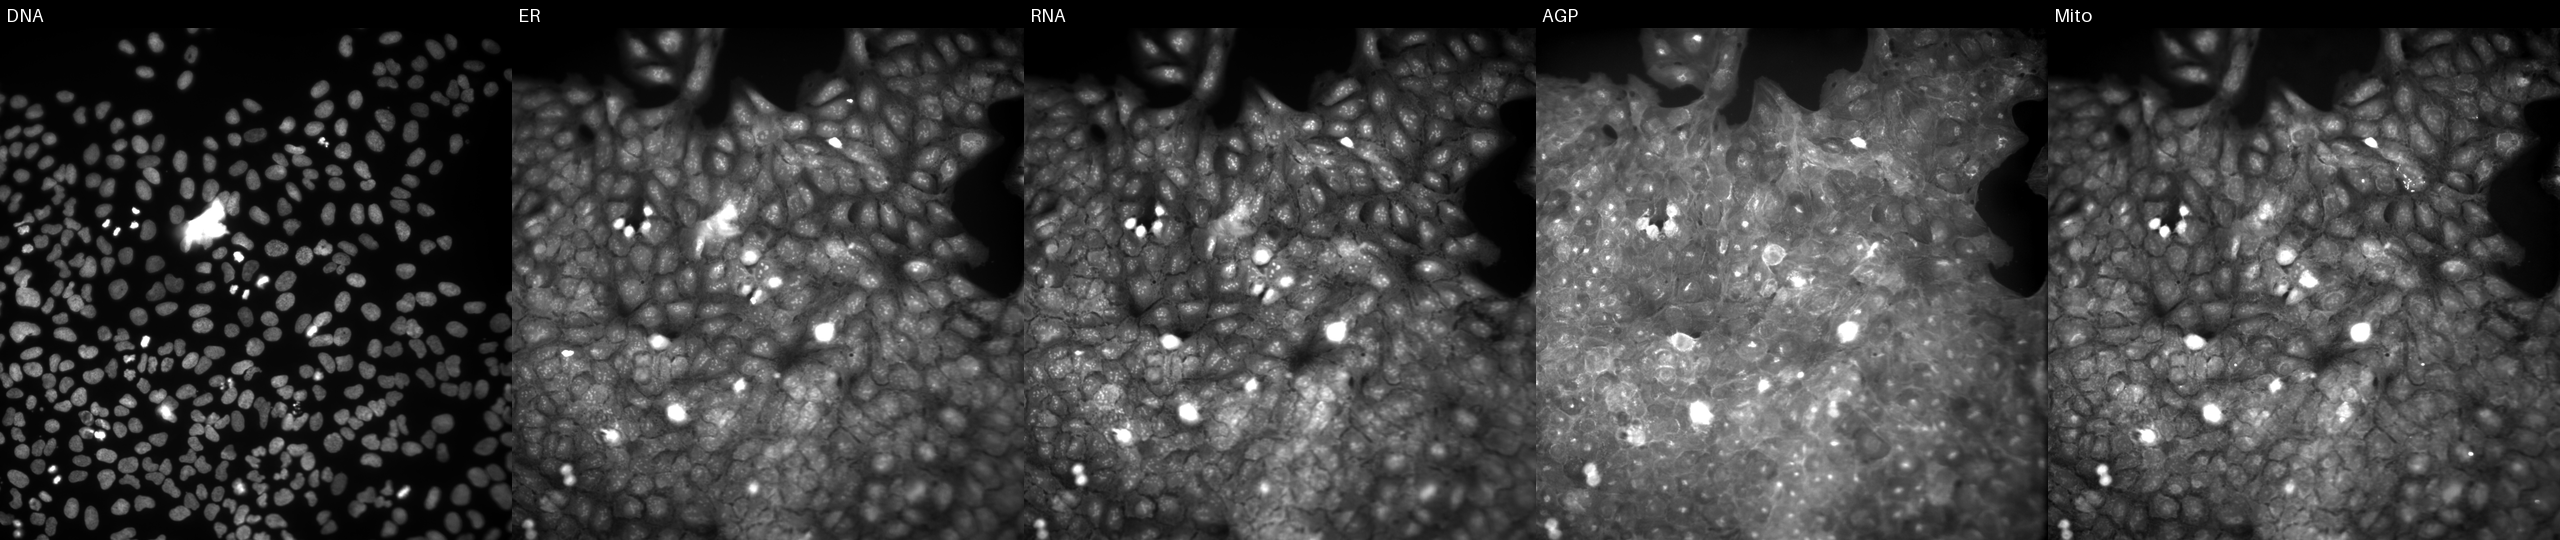
This image strip shows the five Cell Painting channels for a single field of U2OS cells treated with a small-molecule compound (InChIKey AQTNTPKTHVSGJN-UHFFFAOYSA-N) [SMILES: COc1ccc(-n2c(O)cc(Cc3ccccc3)c2O)cc1]. From left to right: DNA, ER, RNA, AGP, and Mito. Source 9, plate GR00003382, well AE41.